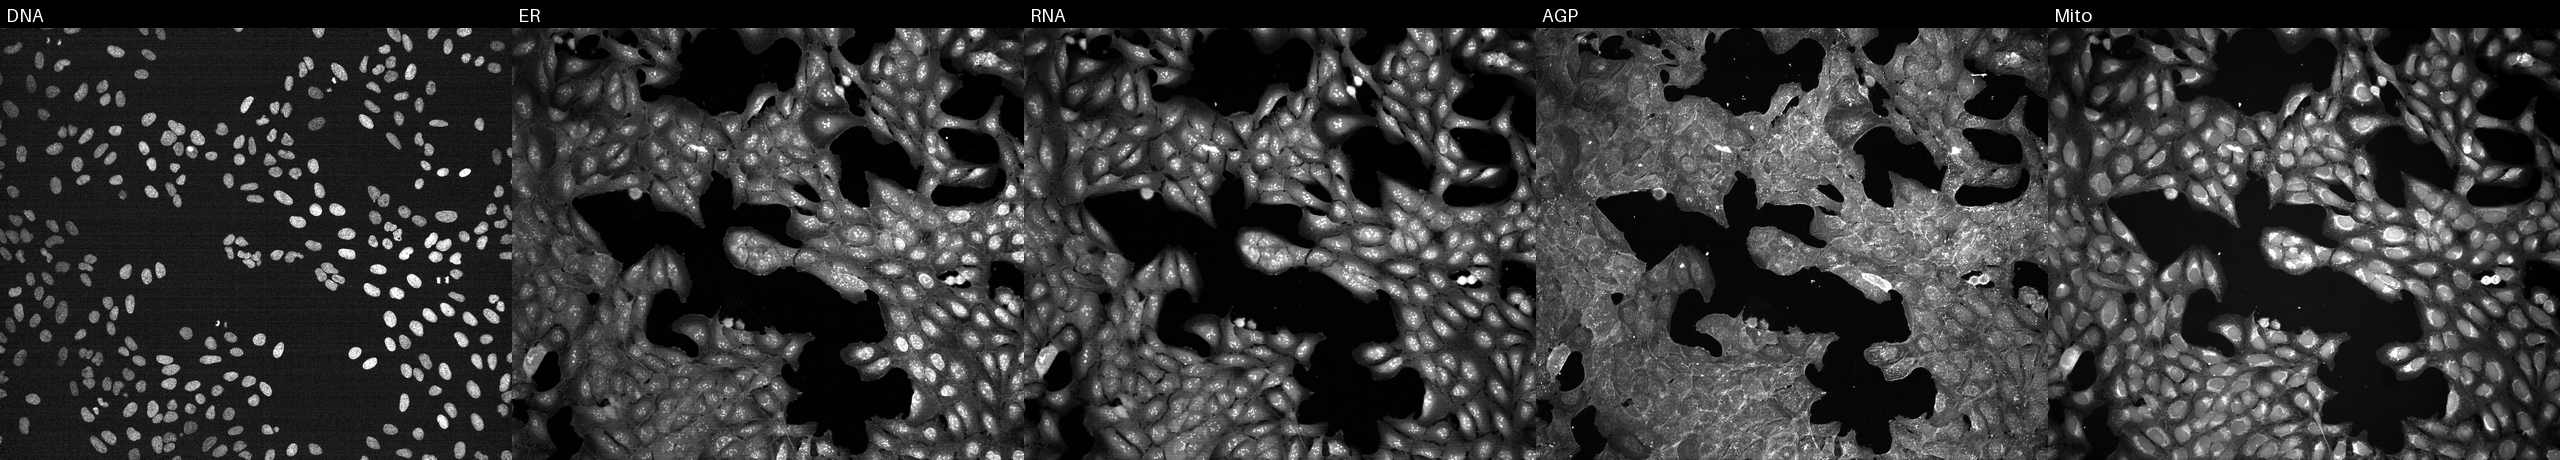
This image strip shows the five Cell Painting channels for a single field of U2OS cells exposed to DMSO alone as a negative control. From left to right: DNA, ER, RNA, AGP, and Mito.